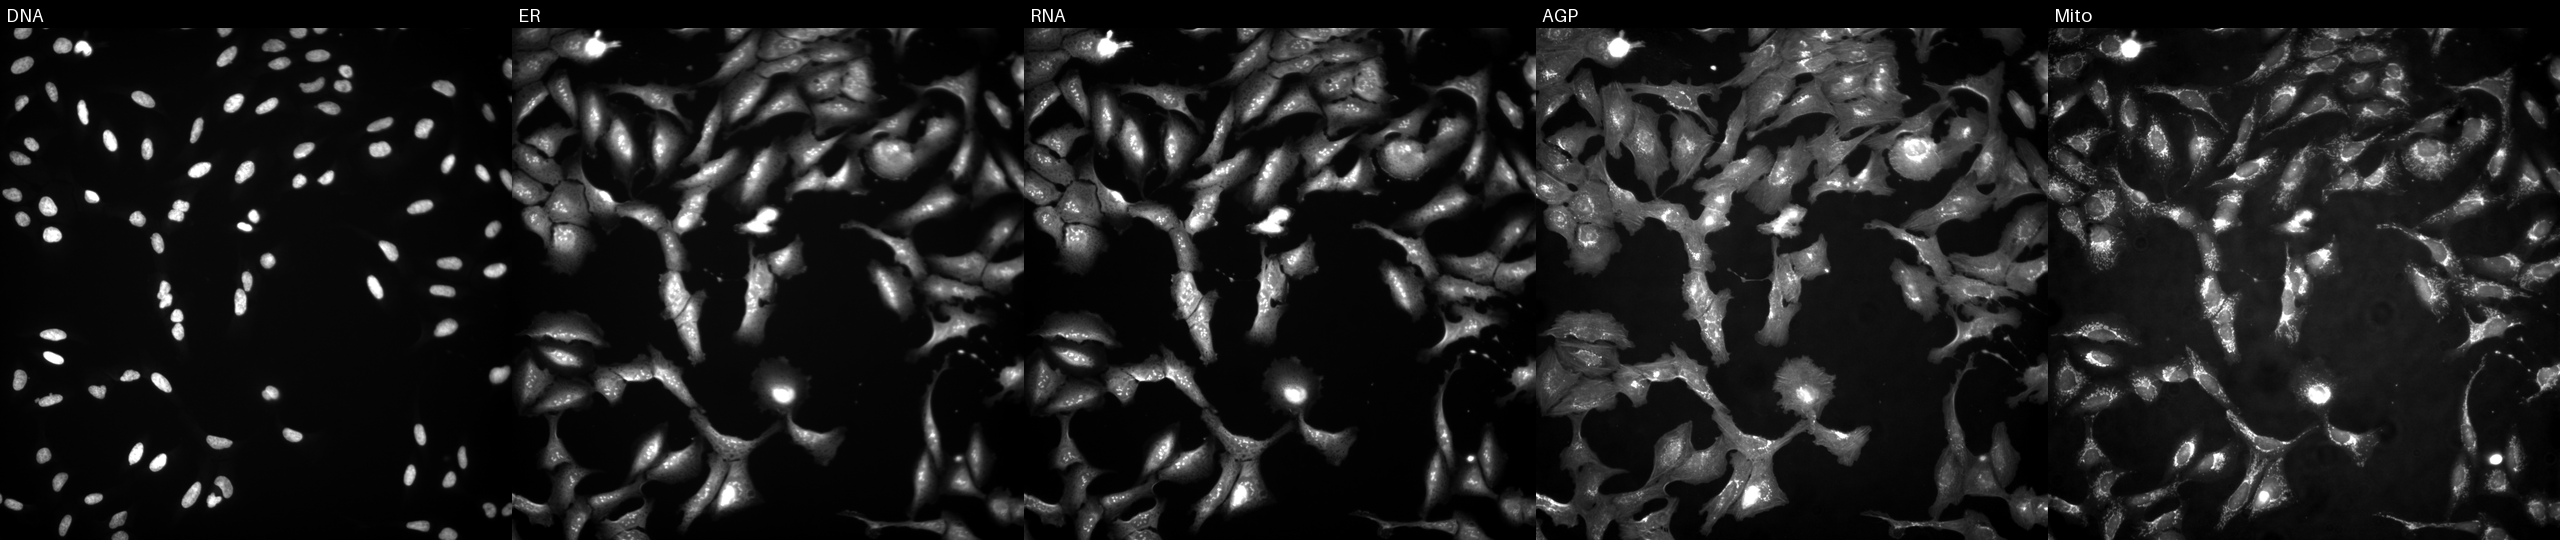
The five panels, left to right, show DNA (nuclei); ER (endoplasmic reticulum); RNA (nucleoli and cytoplasmic RNA); AGP (actin cytoskeleton, Golgi, and plasma membrane); Mito (mitochondria). U2OS osteosarcoma cells transduced with an ORF construct for ZNF277 (JUMP id JCP2022_910821). Cell Painting assay, JUMP-CP dataset. Source 4, plate BR00117035, well G18.